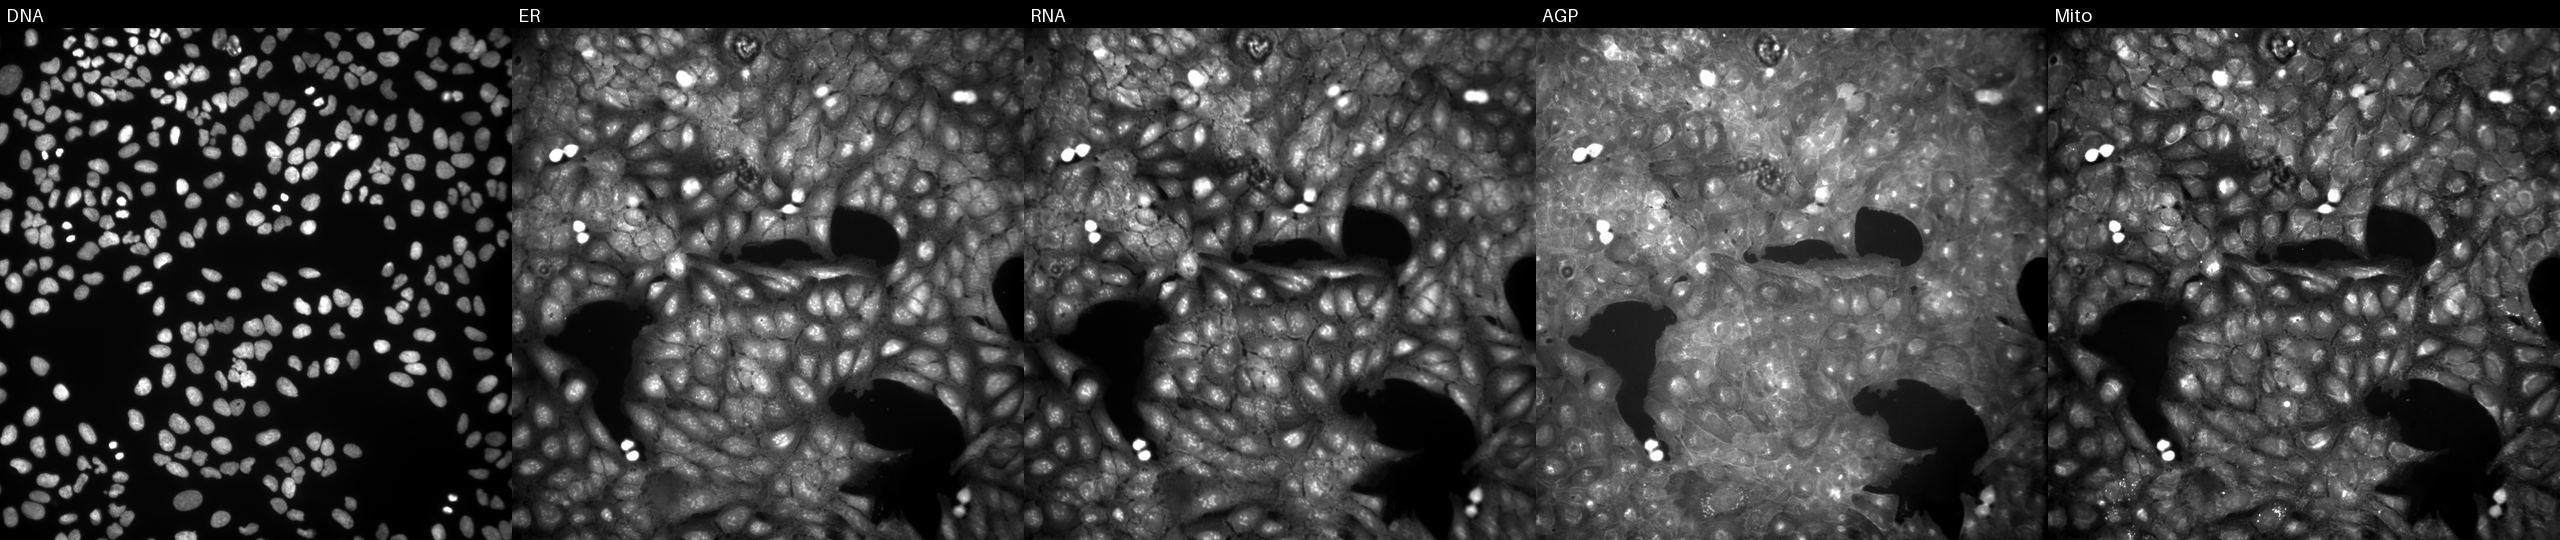
This image strip shows the five Cell Painting channels for a single field of U2OS cells exposed to the positive-control compound quinidine. From left to right: DNA, ER, RNA, AGP, and Mito.